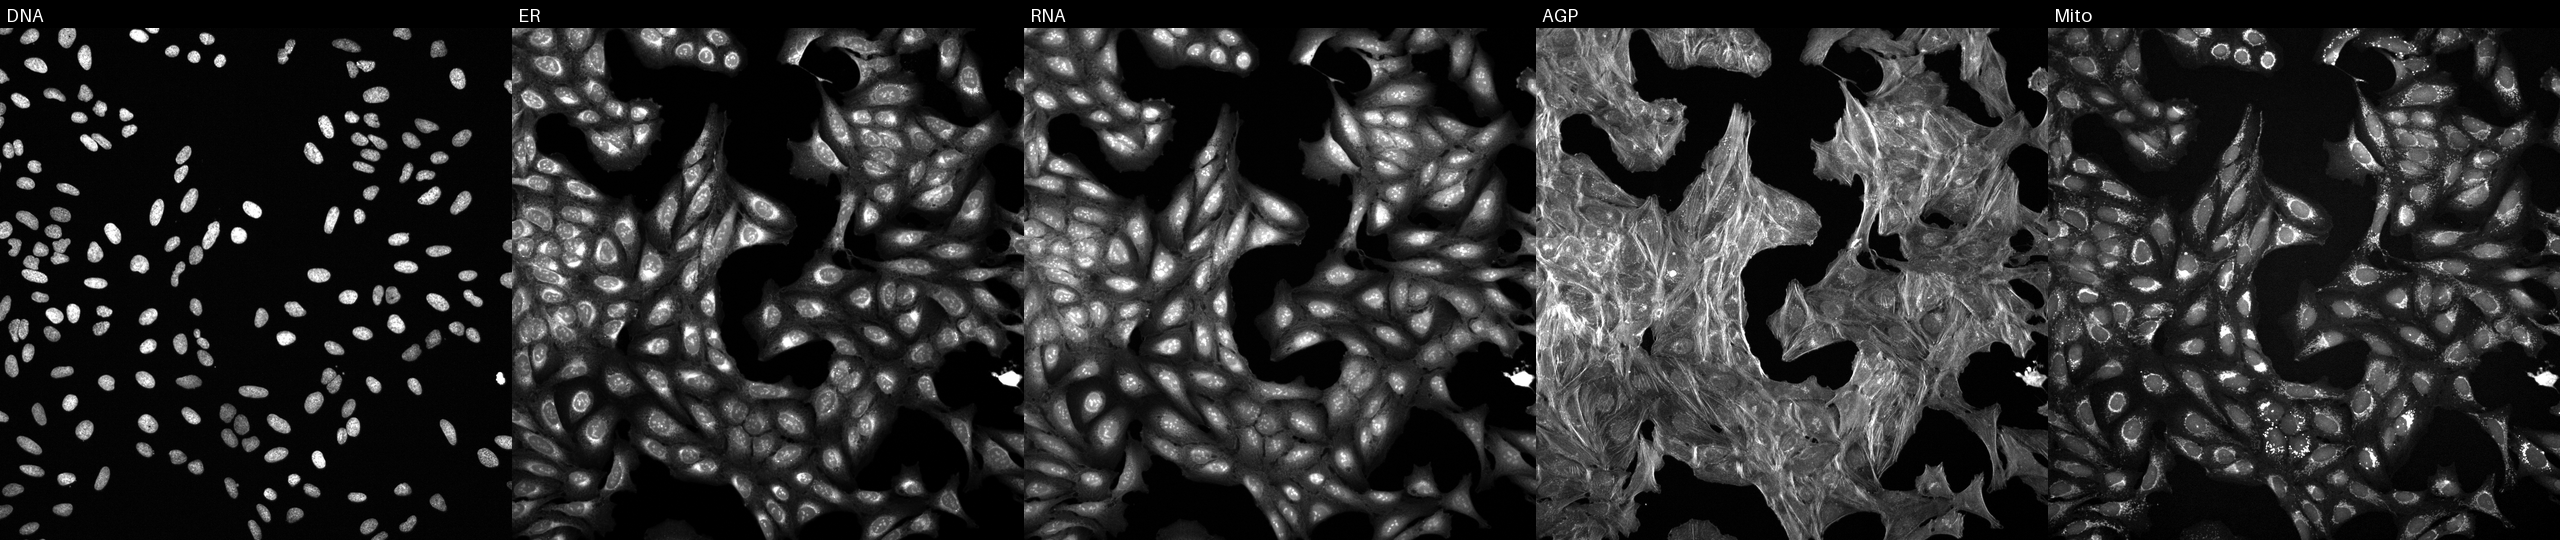
From left to right: Hoechst 33342, concanavalin A, SYTO 14, phalloidin and WGA, MitoTracker. U2OS osteosarcoma cells perturbed with a small-molecule compound (InChIKey OJLWRMBLUVYZRK-UHFFFAOYSA-N). Cell Painting assay, JUMP-CP dataset. Source 6, plate 110000293082, well M11.